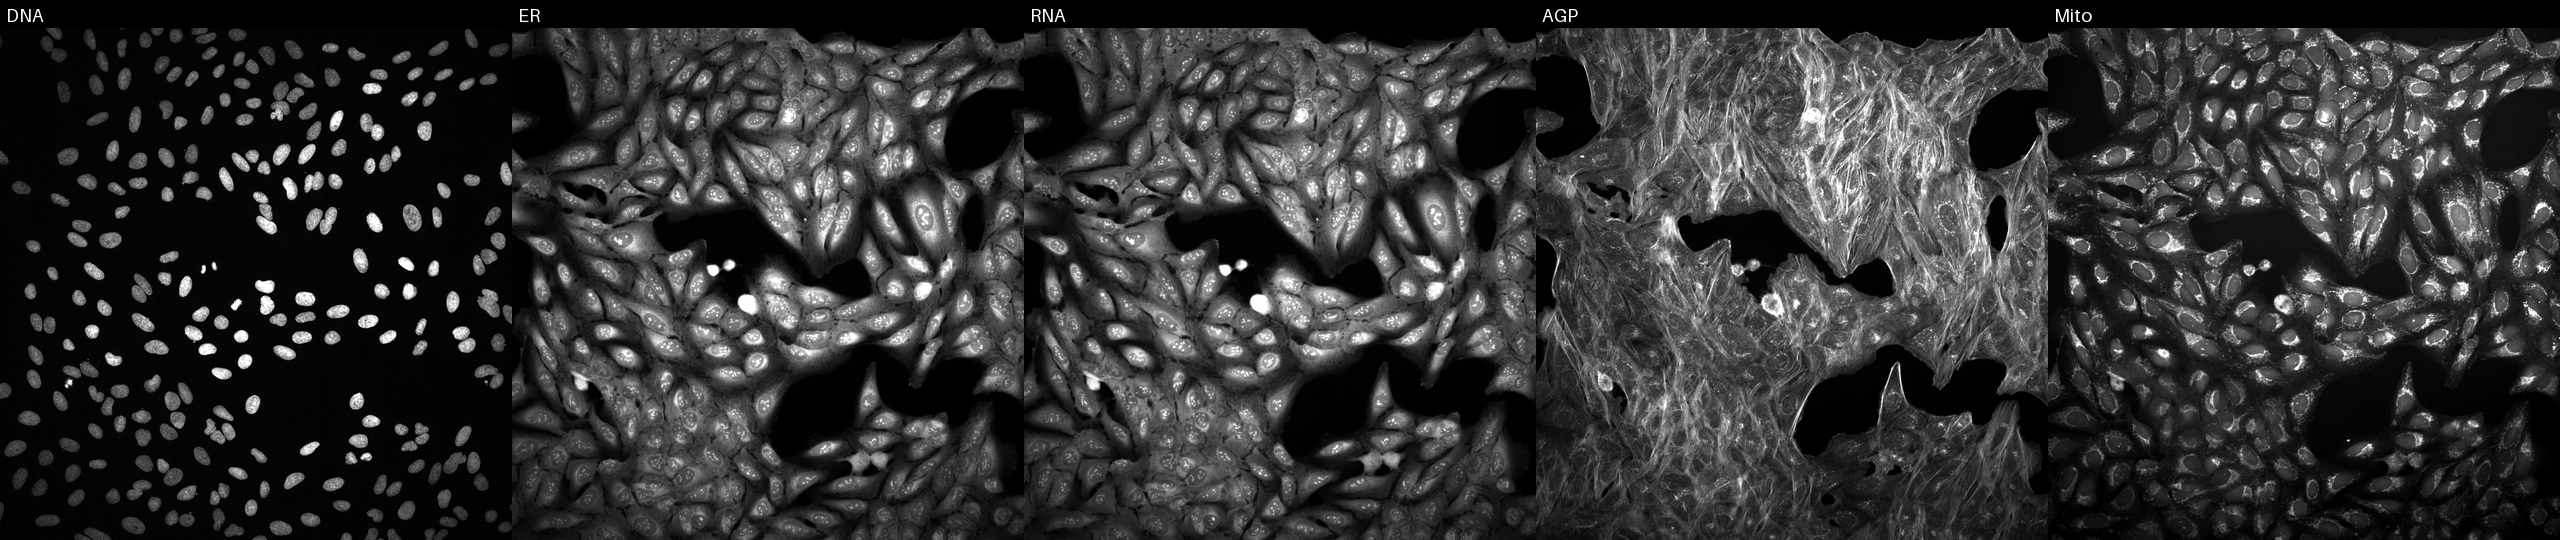
Five-channel Cell Painting image of U2OS cells exposed to a small-molecule compound (InChIKey NXNKJLOEGWSJGI-UHFFFAOYSA-N) (JUMP id JCP2022_062023). Panels show, left to right, DNA, ER, RNA, AGP, and Mito. Source 2, plate 1053597936, well P08.